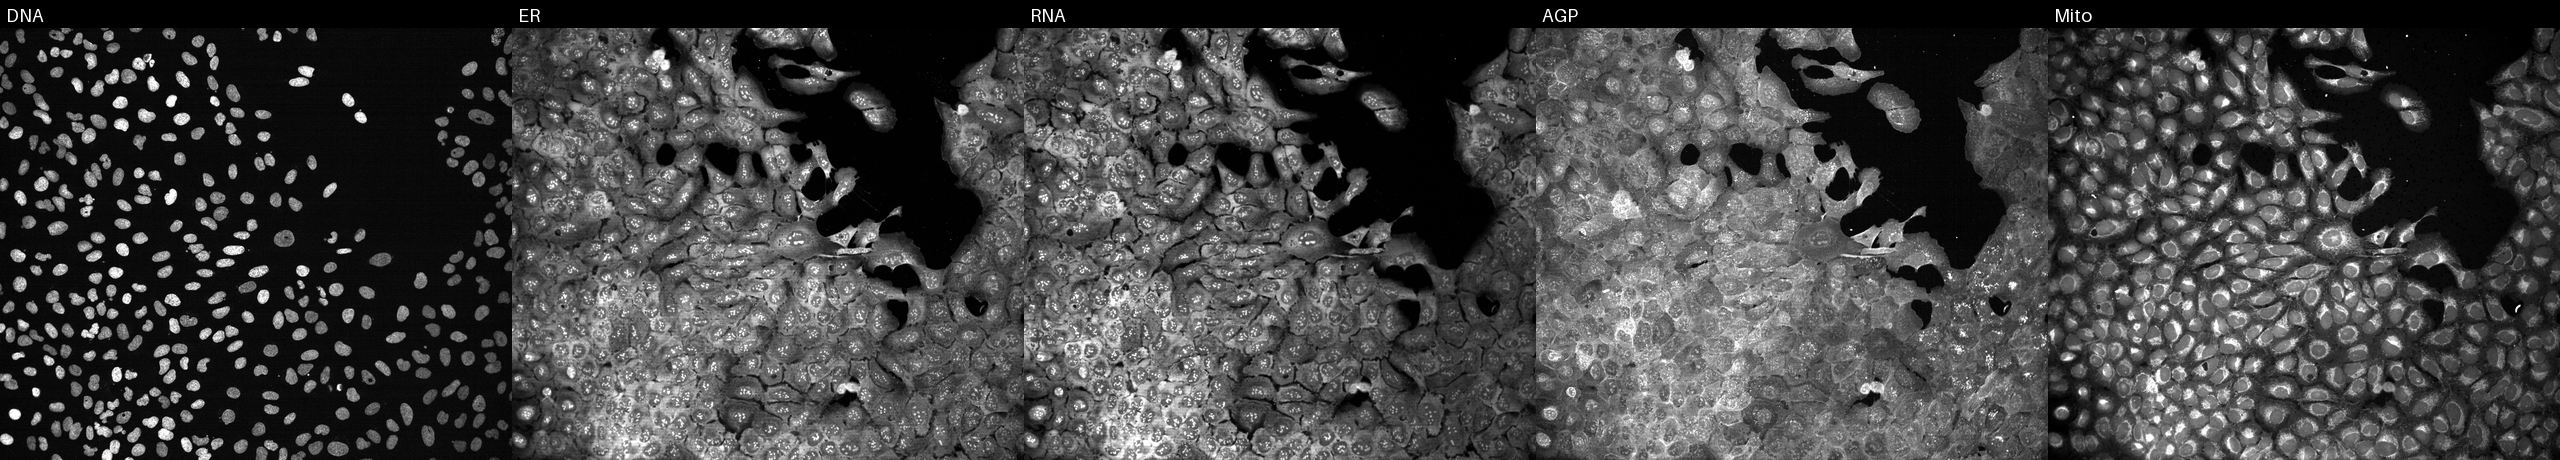
Five-channel Cell Painting image of U2OS cells with CPN2 knocked out by CRISPR (JUMP id JCP2022_801476). Panels show, left to right, Hoechst 33342, concanavalin A, SYTO 14, phalloidin and WGA, MitoTracker. Source 13, plate CP-CC9-R5-01, well H19.